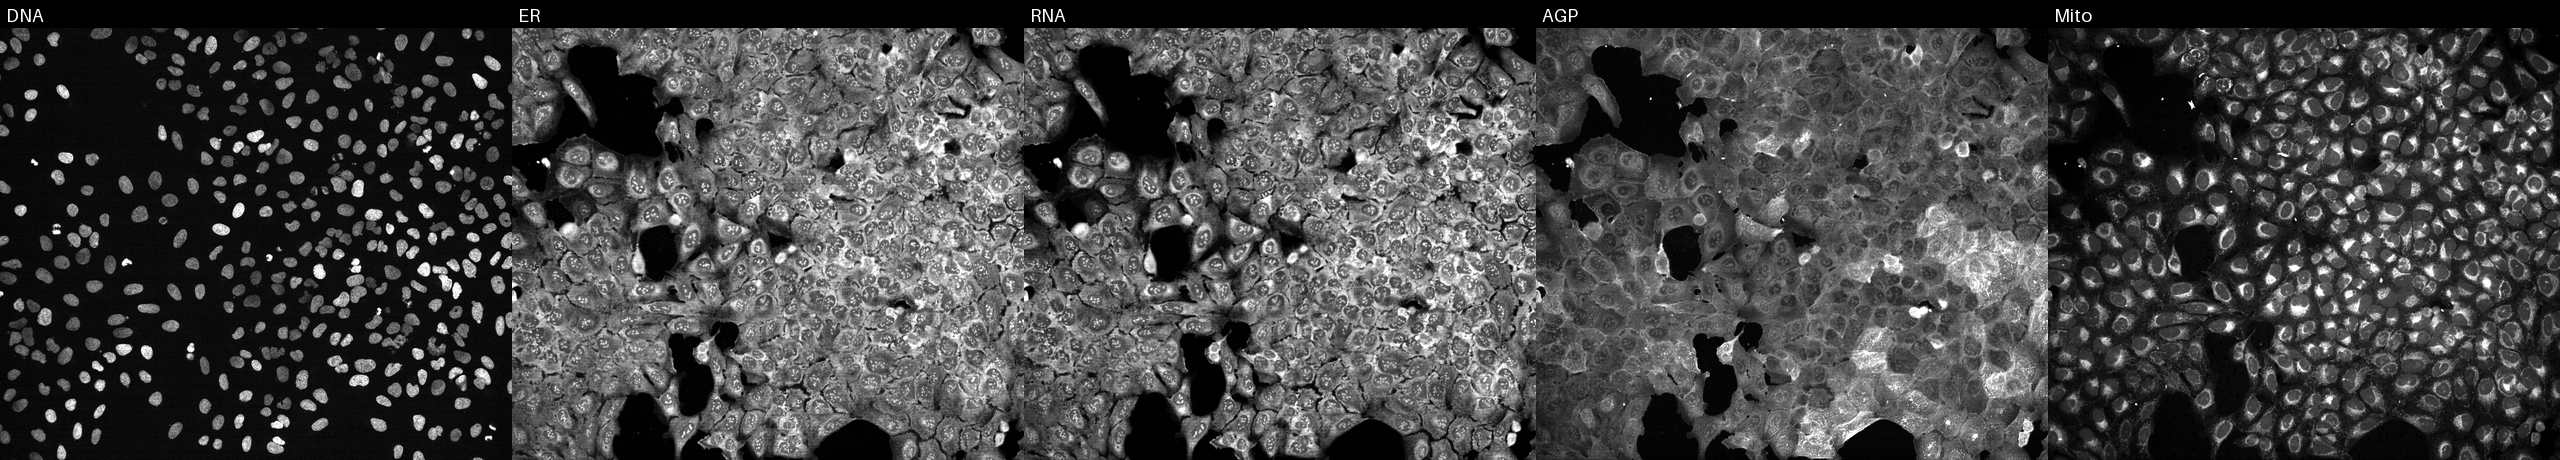
U2OS cells, Cell Painting assay, following CRISPR knockout of SLC9A6 (JUMP id JCP2022_806598). From left to right: DNA, ER, RNA, AGP, and Mito. Each panel is percentile-stretched 16-bit fluorescence. Source 13, plate CP-CC9-R2-01, well B11.